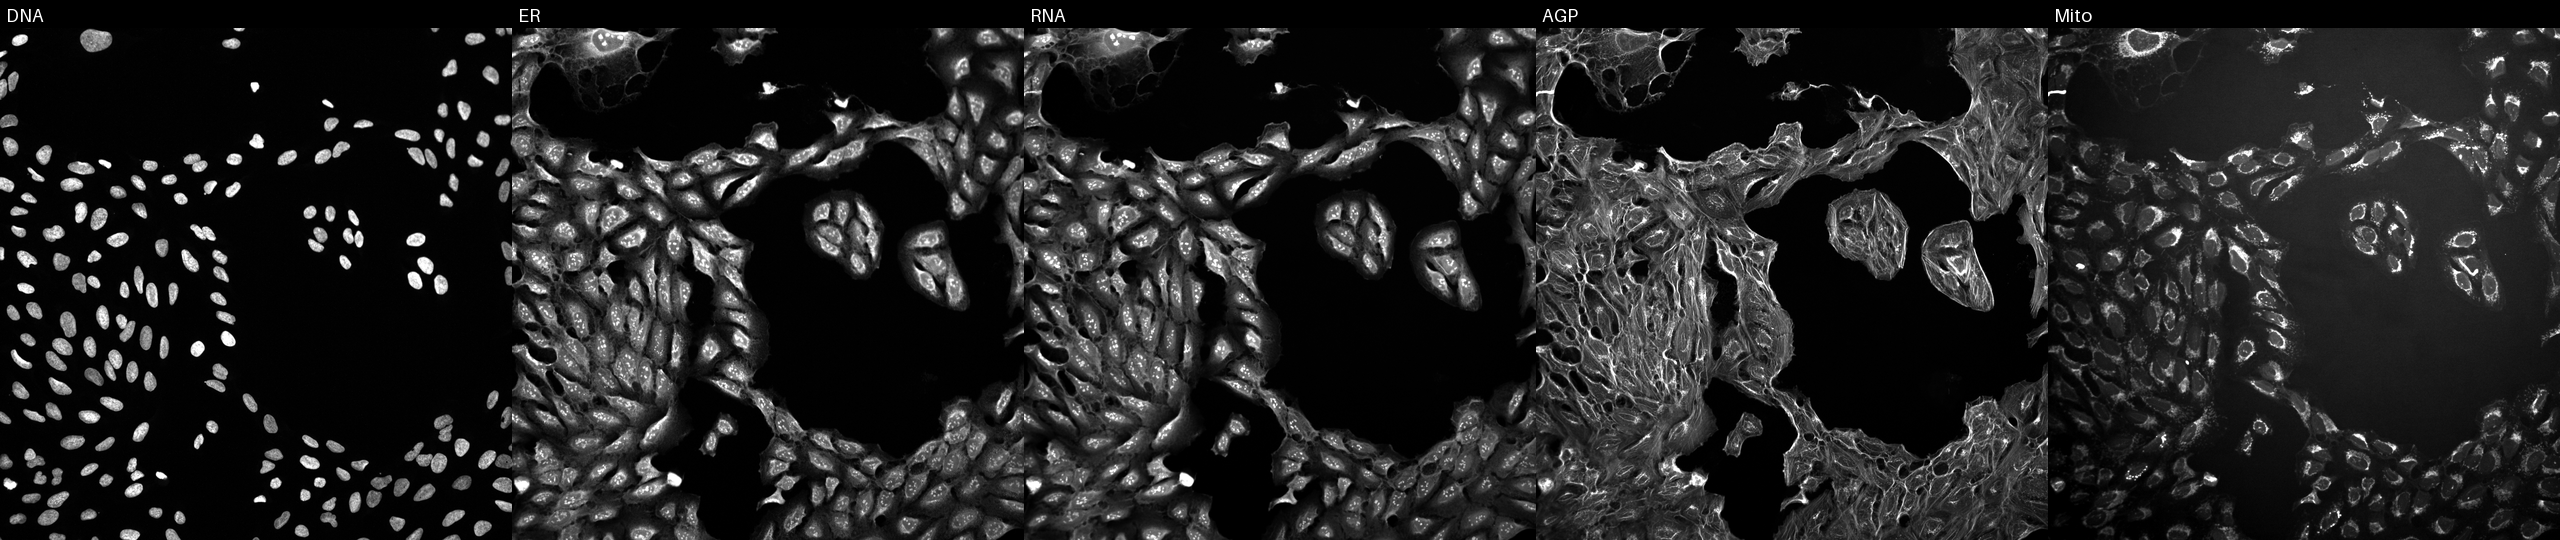
From left to right: DNA (nuclei); ER (endoplasmic reticulum); RNA (nucleoli and cytoplasmic RNA); AGP (actin cytoskeleton, Golgi, and plasma membrane); Mito (mitochondria). U2OS osteosarcoma cells exposed to a small-molecule compound (InChIKey PDMUULPVBYQBBK-UHFFFAOYSA-N) (JUMP id JCP2022_067887). Cell Painting assay, JUMP-CP dataset. Source 10, plate Dest210726-160150, well B07.